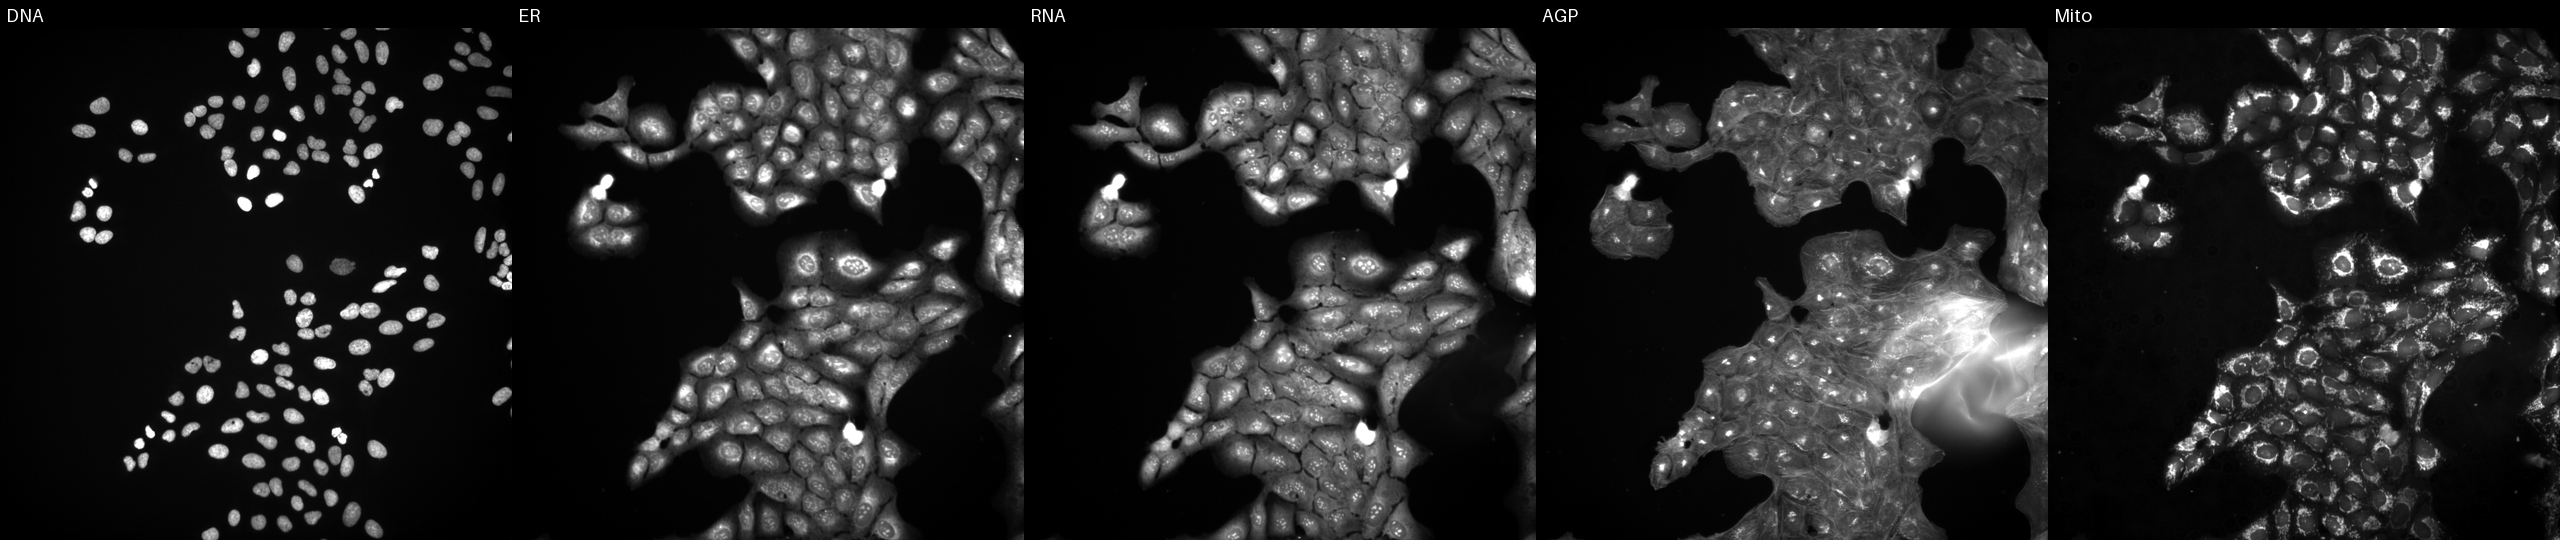
From left to right: DNA, ER, RNA, AGP, and Mito. U2OS osteosarcoma cells exposed to a small-molecule compound (InChIKey DZWSYSFKGMJERZ-UHFFFAOYSA-N) [SMILES: Cc1ccc2c(=O)c(CN3CCOCC3)c(C)[nH]c2c1C] (JUMP id JCP2022_019279). Cell Painting assay, JUMP-CP dataset. Source 3, plate BR5867a3, well D22.